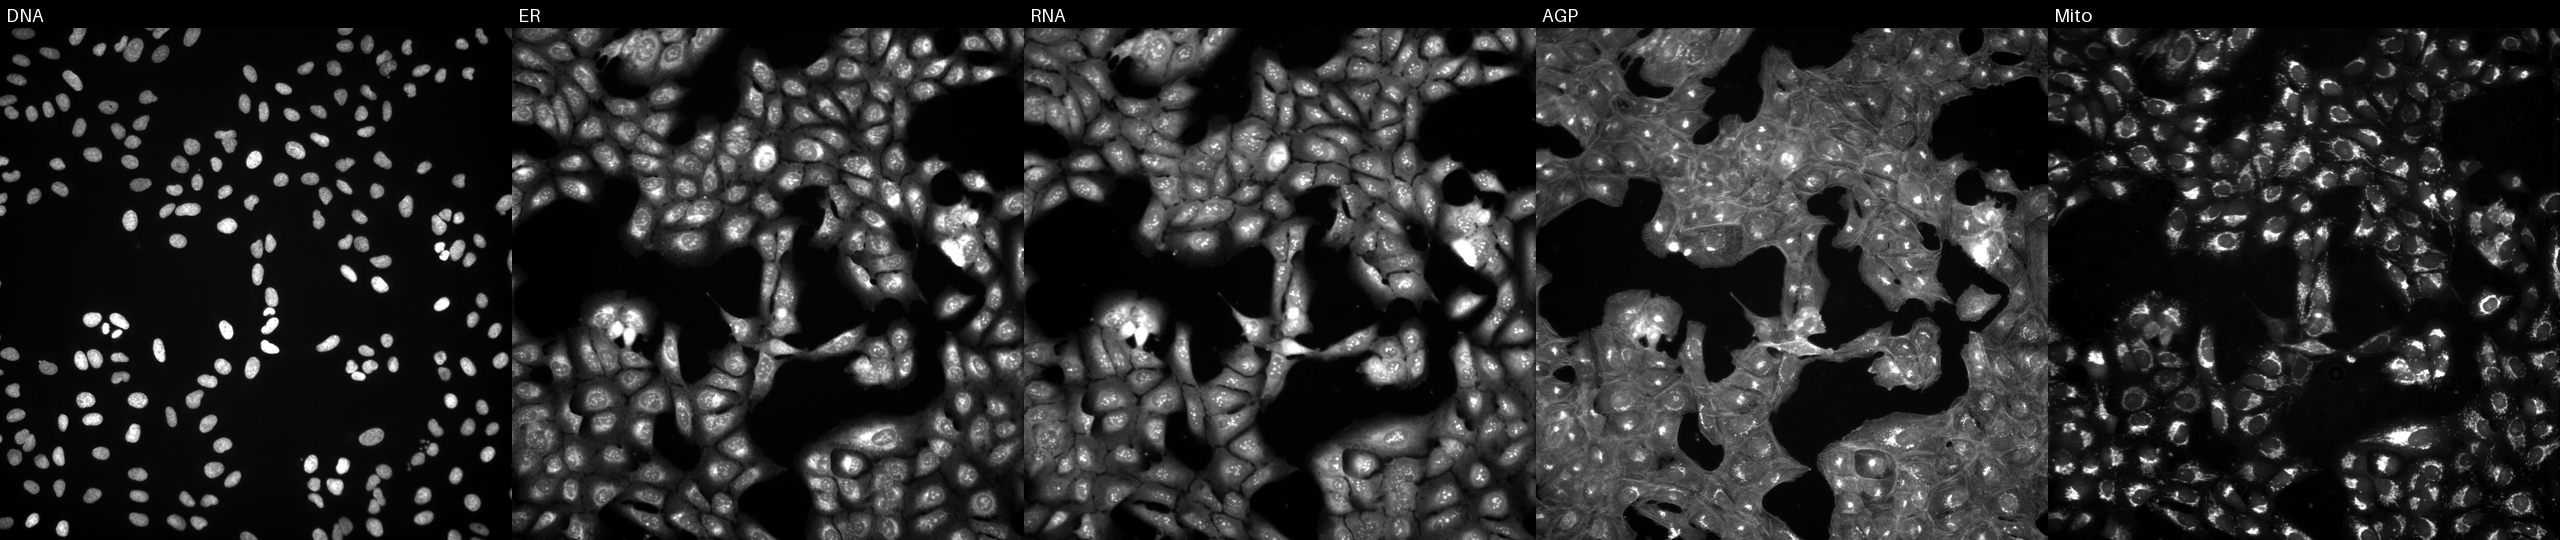
Channels (left→right): Hoechst 33342, concanavalin A, SYTO 14, phalloidin and WGA, MitoTracker. U2OS osteosarcoma cells exposed to a small-molecule compound (InChIKey WQDRBDTZCCIKFT-UHFFFAOYSA-N). Cell Painting assay, JUMP-CP dataset.